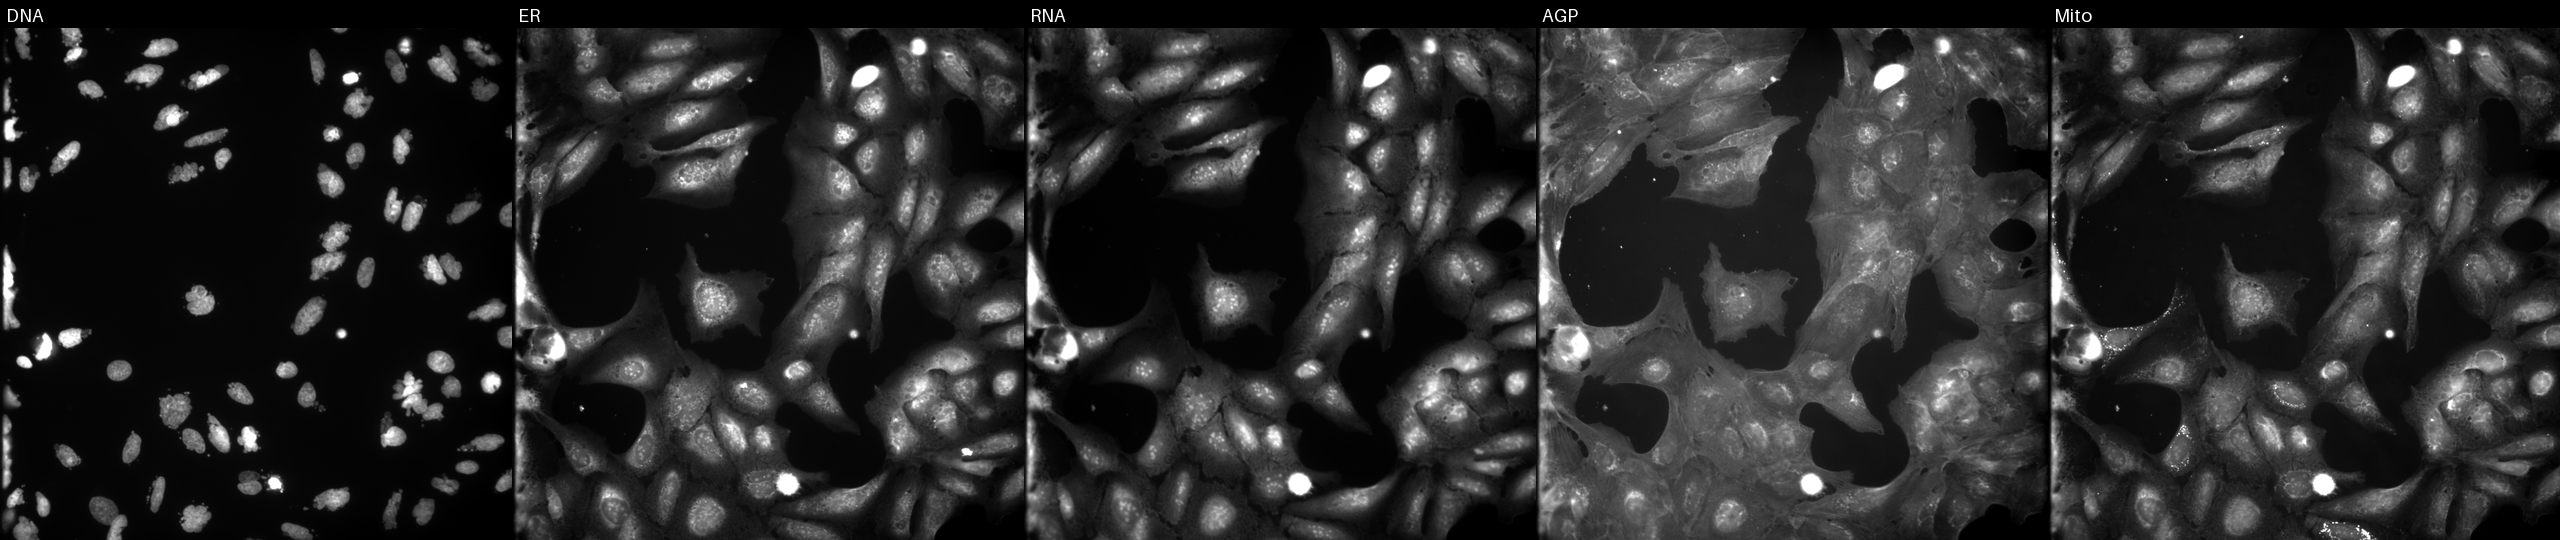
JUMP Cell Painting — COMPOUND plate. U2OS cells treated with AMG900 (positive-control compound) (JUMP id JCP2022_037716). Channels (left→right): DNA (nuclei); ER (endoplasmic reticulum); RNA (nucleoli and cytoplasmic RNA); AGP (actin cytoskeleton, Golgi, and plasma membrane); Mito (mitochondria). Source 9, plate GR00003382, well B25.